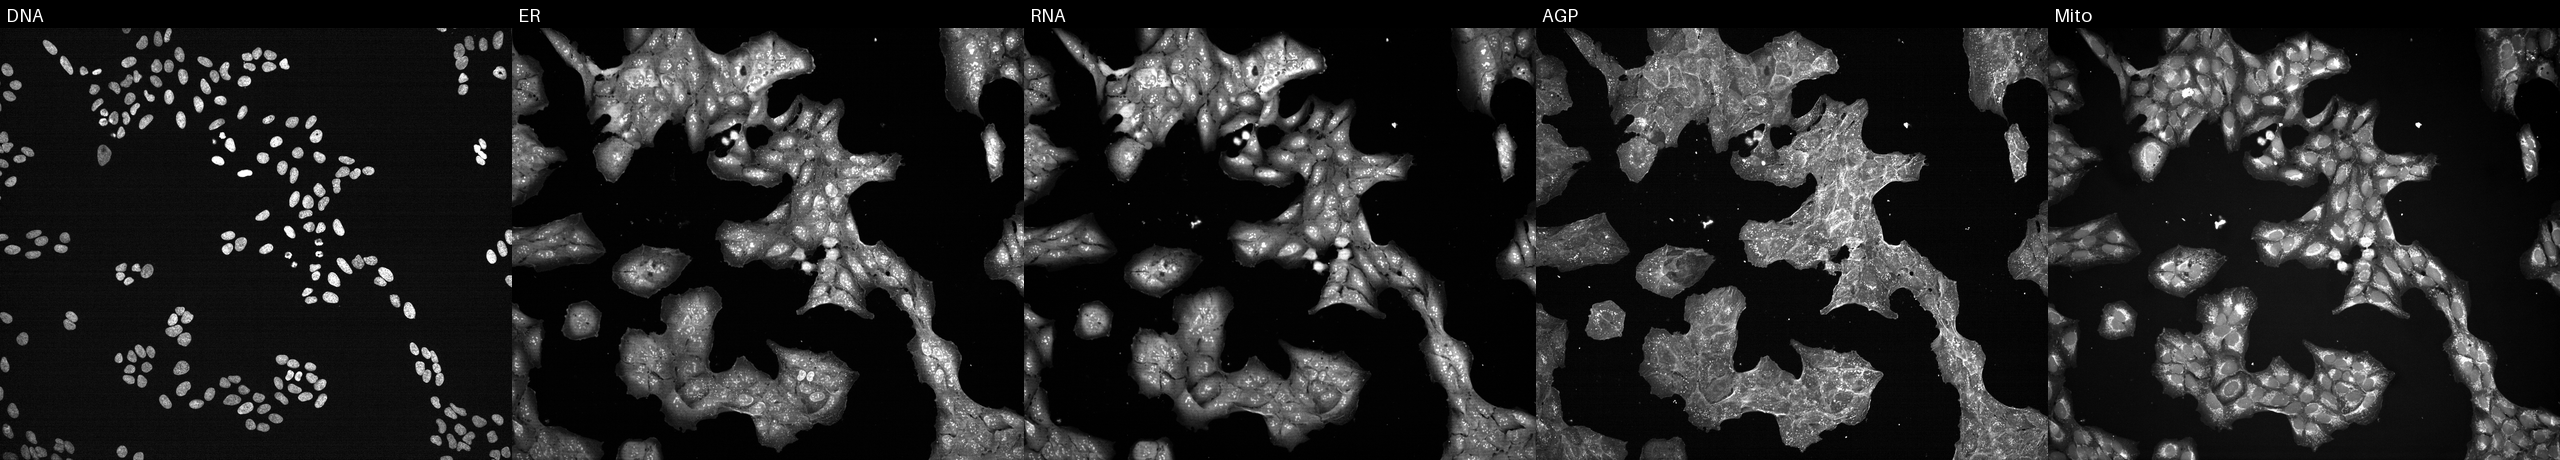
JUMP Cell Painting — TARGET2 plate. U2OS cells perturbed with a small-molecule compound (InChIKey QHKYPYXTTXKZST-UHFFFAOYSA-N). From left to right: DNA (nuclei); ER (endoplasmic reticulum); RNA (nucleoli and cytoplasmic RNA); AGP (actin cytoskeleton, Golgi, and plasma membrane); Mito (mitochondria).